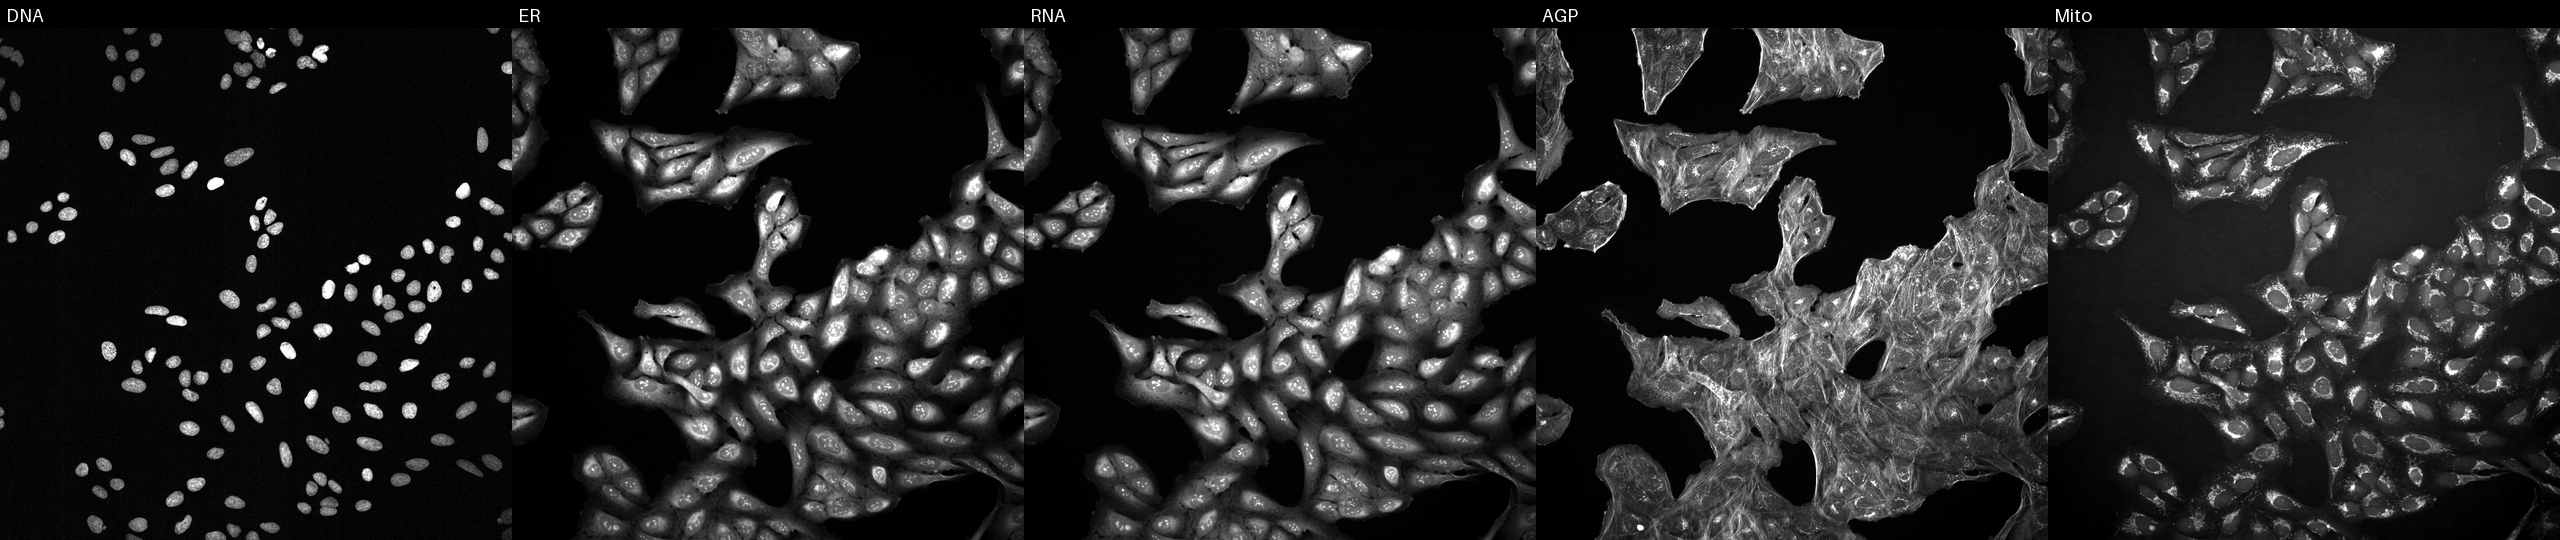
U2OS cells, Cell Painting assay, perturbed with a small-molecule compound (InChIKey PDMUULPVBYQBBK-UHFFFAOYSA-N) (JUMP id JCP2022_067887). Channels (left→right): Hoechst 33342, concanavalin A, SYTO 14, phalloidin and WGA, MitoTracker. Each panel is percentile-stretched 16-bit fluorescence.